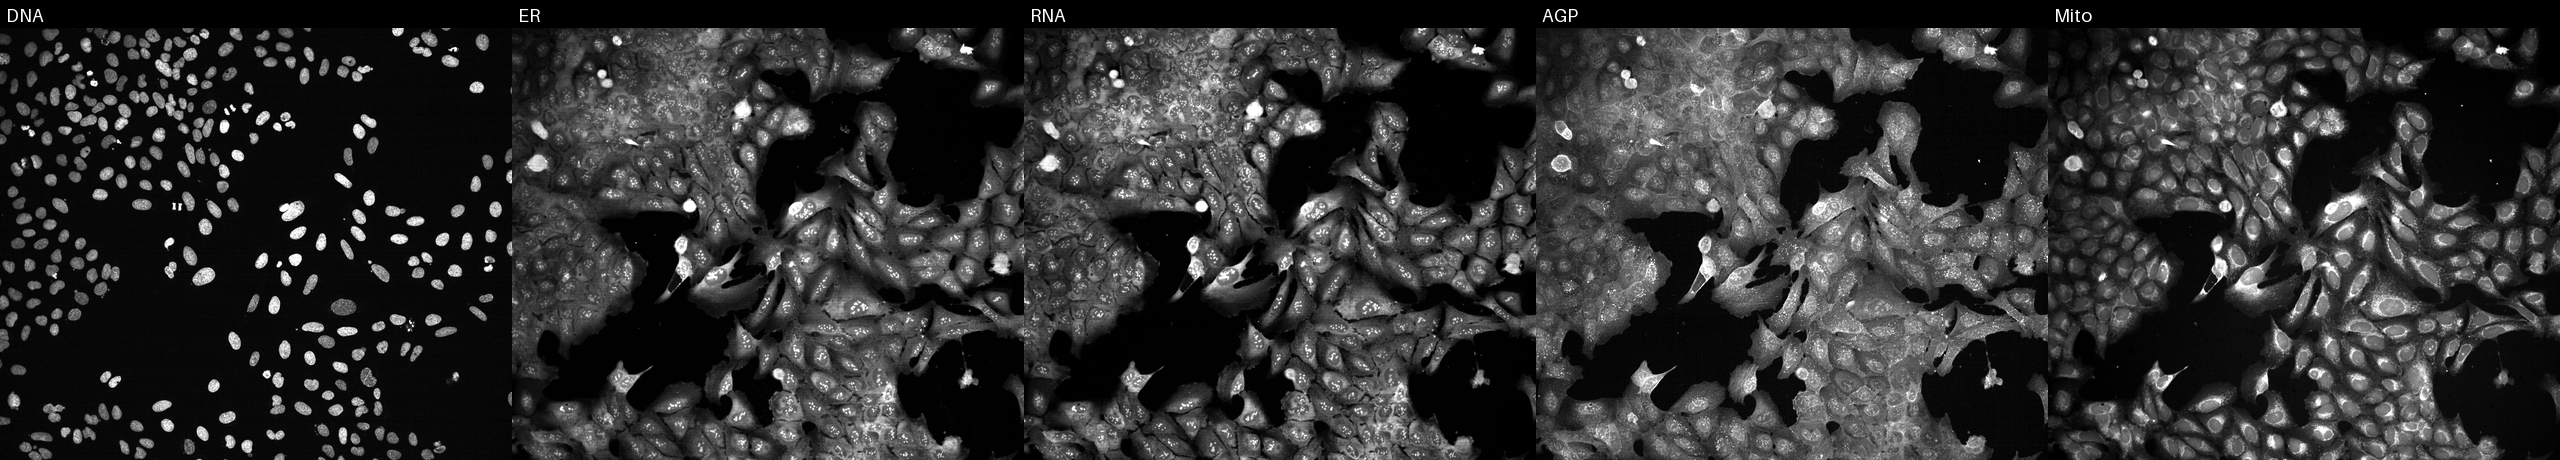
This image strip shows the five Cell Painting channels for a single field of U2OS cells following CRISPR knockout of PDIA5 (JUMP id JCP2022_805018). Panels show, left to right, Hoechst 33342, concanavalin A, SYTO 14, phalloidin and WGA, MitoTracker. Source 13, plate CP-CC9-R5-01, well N16.